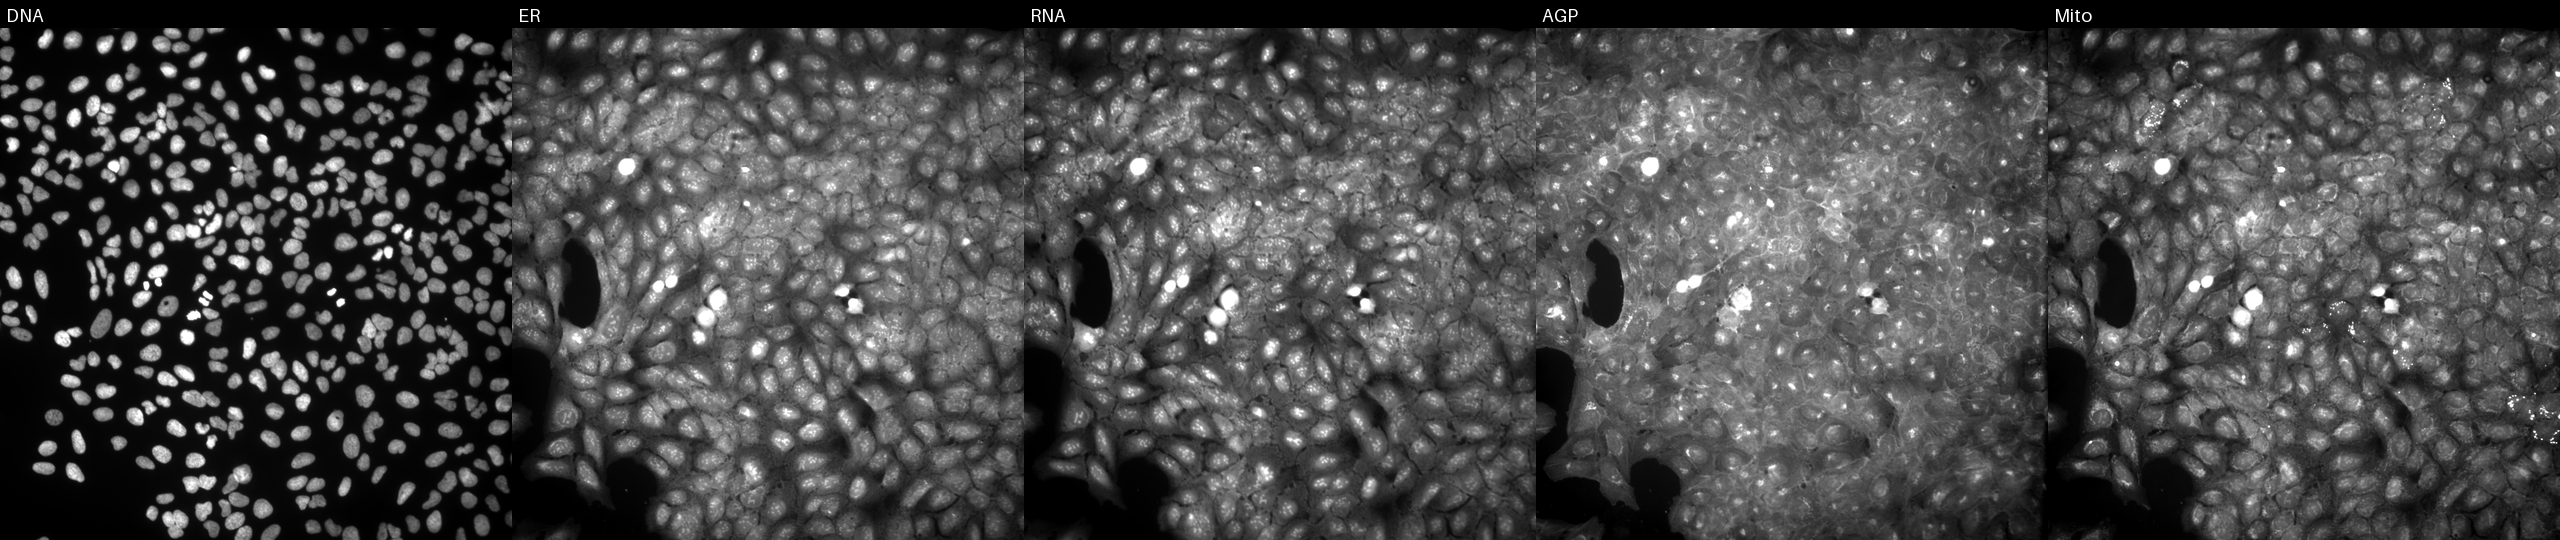
This image strip shows the five Cell Painting channels for a single field of U2OS cells treated with DMSO vehicle only (negative control) (JUMP id JCP2022_033924). Panels show, left to right, DNA, ER, RNA, AGP, and Mito.